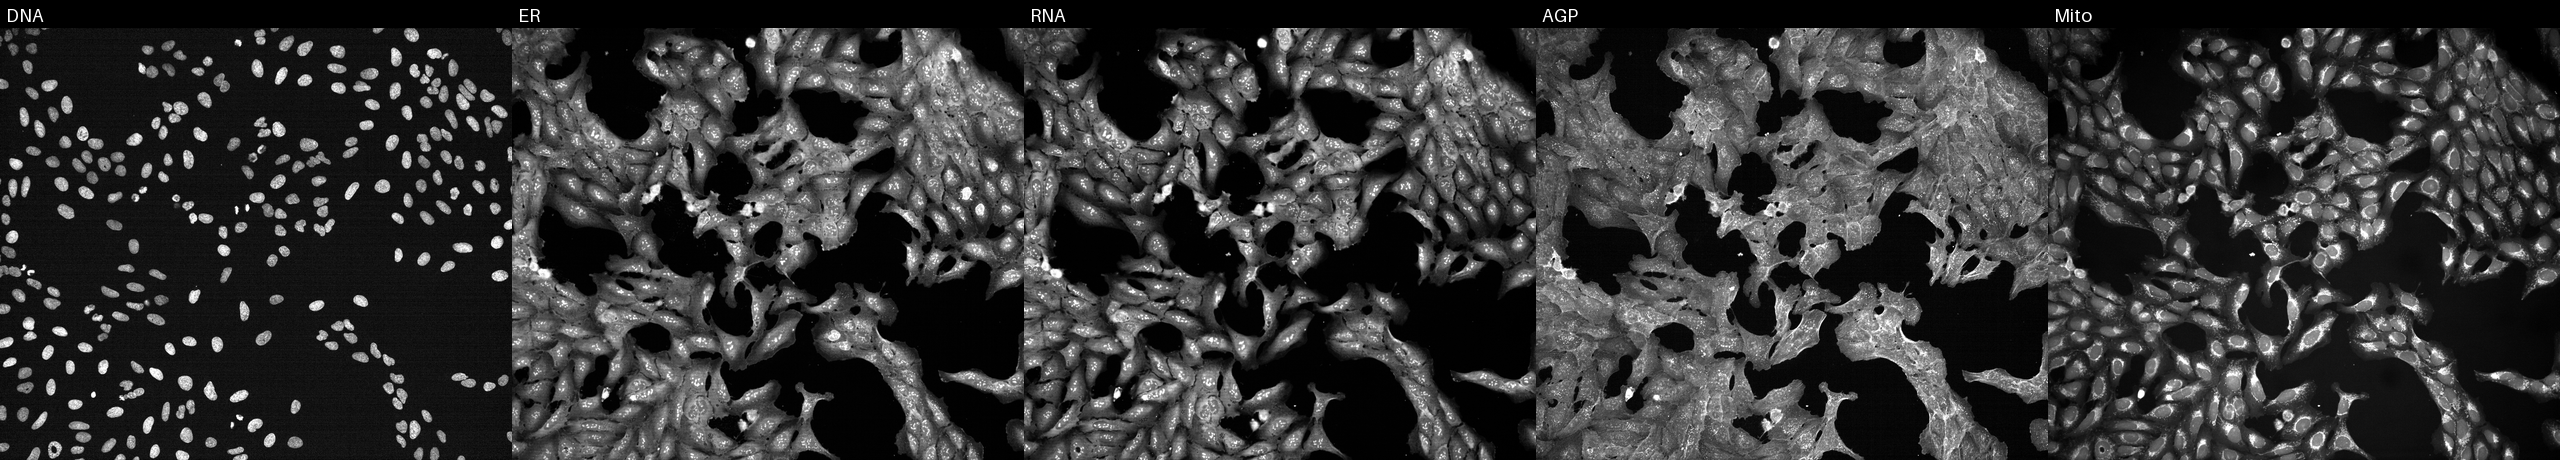
The five panels, left to right, show DNA, ER, RNA, AGP, and Mito. U2OS osteosarcoma cells treated with a small-molecule compound (InChIKey LPAHKJMGDSJDRG-UHFFFAOYSA-N) (JUMP id JCP2022_050830). Cell Painting assay, JUMP-CP dataset. Source 7, plate CP3-SC1-25, well F09.